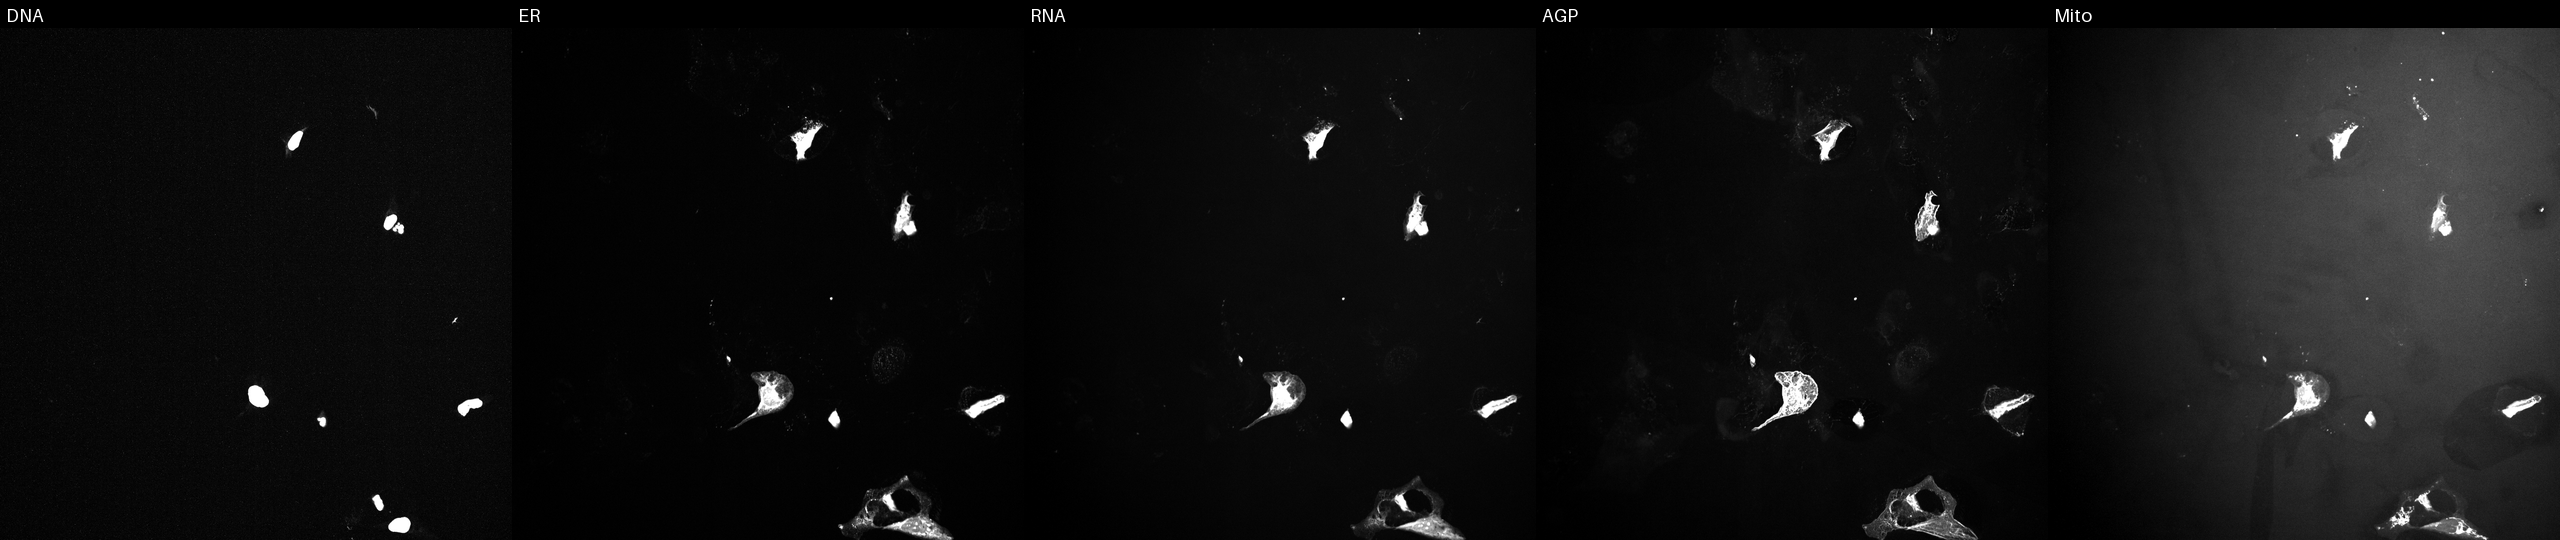
High-content fluorescence microscopy (Cell Painting). Cell line: U2OS. Perturbation: exposed to a small-molecule compound (InChIKey RVAQIUULWULRNW-UHFFFAOYSA-N) [SMILES: CC(C)c1cc(-c2n[nH]c(=O)n2-c2ccc3c(ccn3C)c2)c(O)cc1O]. Channels (left→right): DNA, ER, RNA, AGP, and Mito.